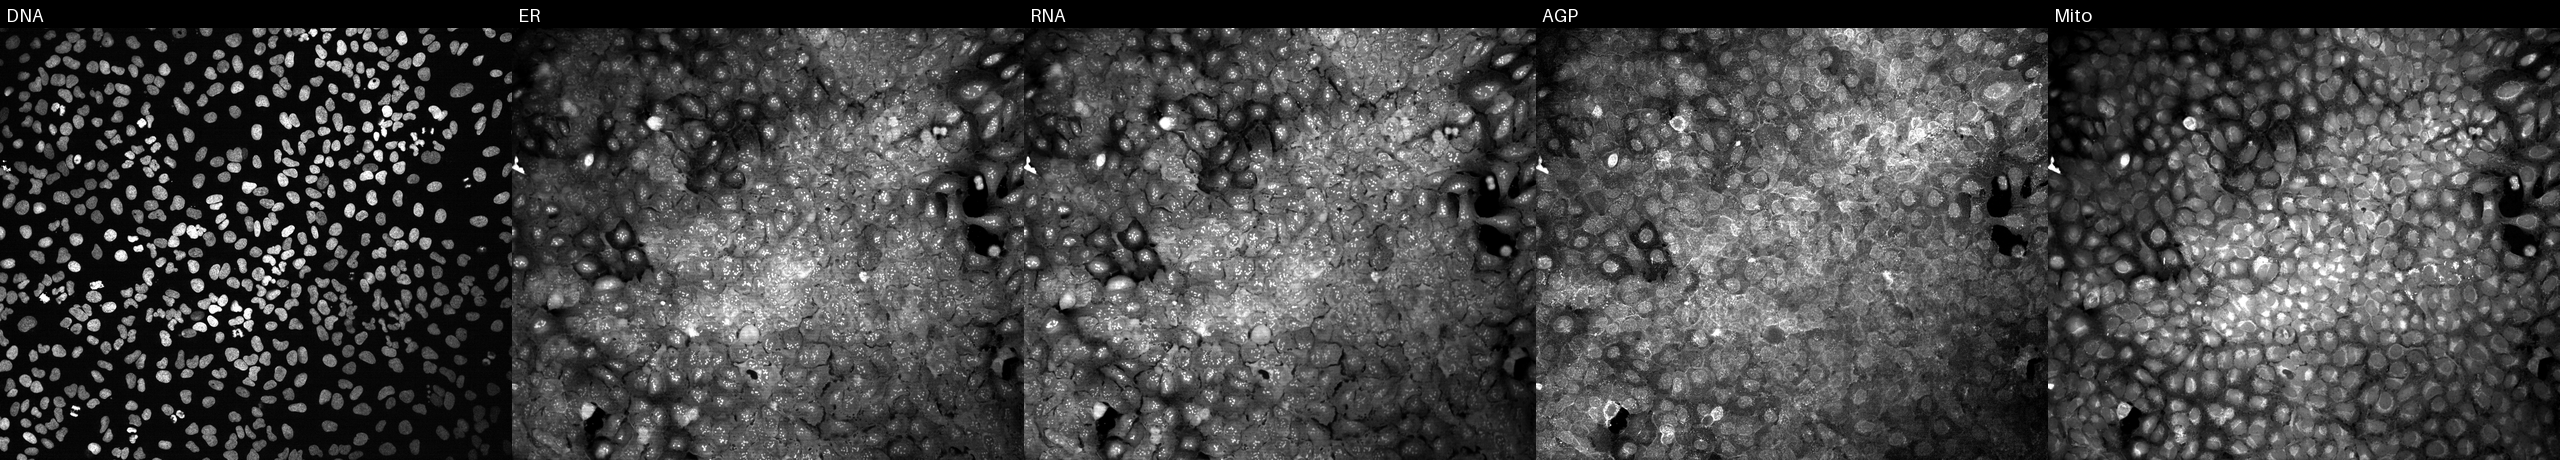
U2OS cells, Cell Painting assay, treated with DMSO vehicle only (negative control). Channels (left→right): Hoechst 33342, concanavalin A, SYTO 14, phalloidin and WGA, MitoTracker. Each panel is percentile-stretched 16-bit fluorescence.